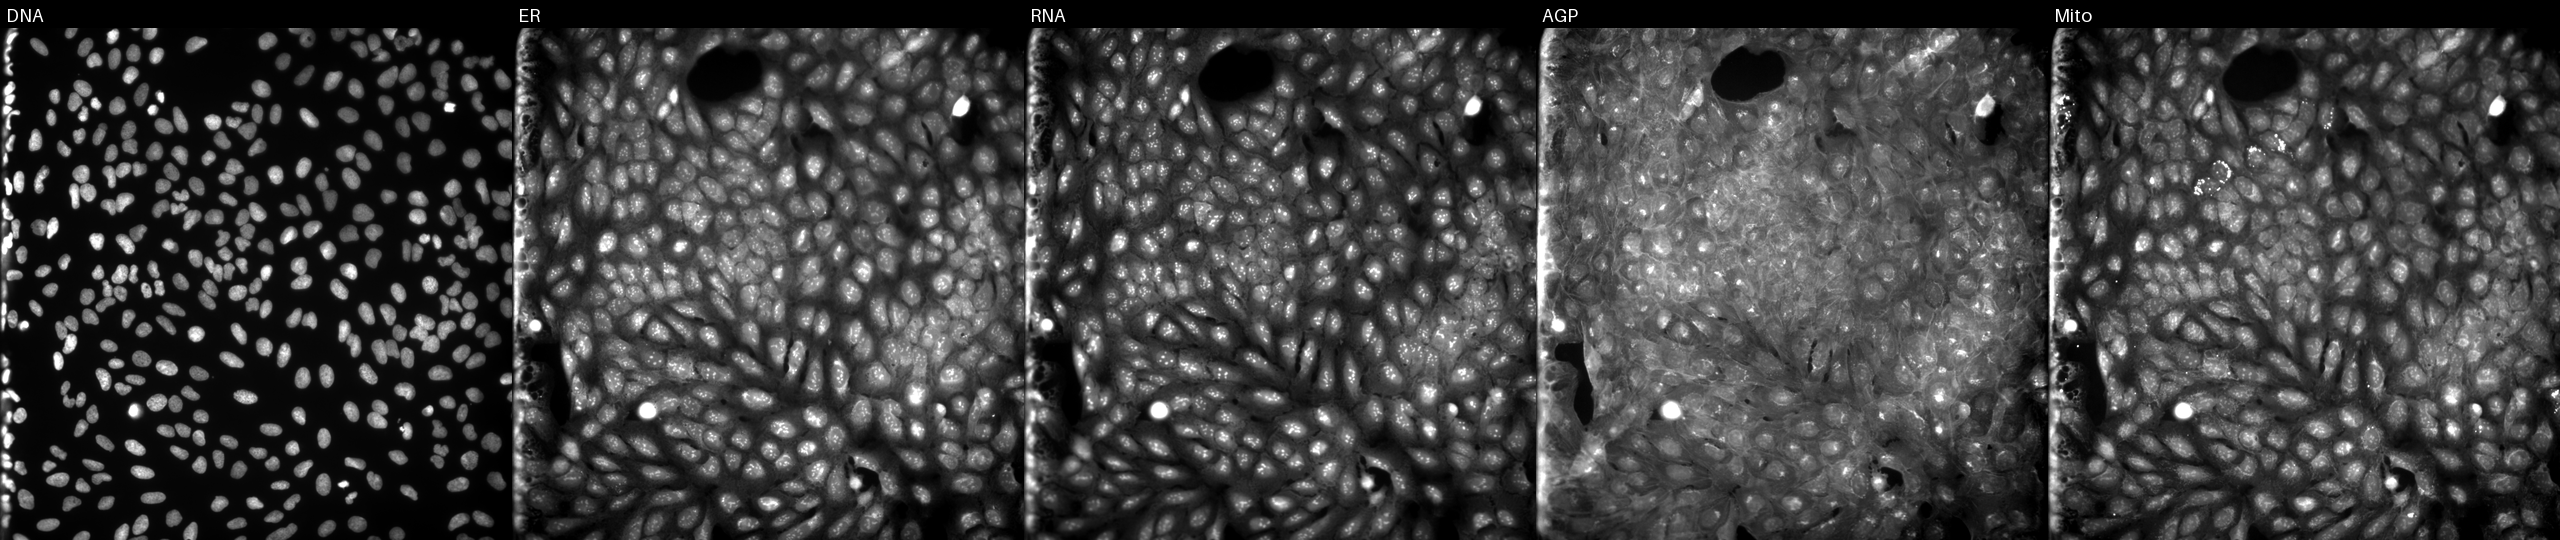
JUMP Cell Painting — COMPOUND plate. U2OS cells exposed to a small-molecule compound (InChIKey VYWGVIZVYCQZMB-UHFFFAOYSA-N) (JUMP id JCP2022_097214). From left to right: DNA (nuclei); ER (endoplasmic reticulum); RNA (nucleoli and cytoplasmic RNA); AGP (actin cytoskeleton, Golgi, and plasma membrane); Mito (mitochondria).